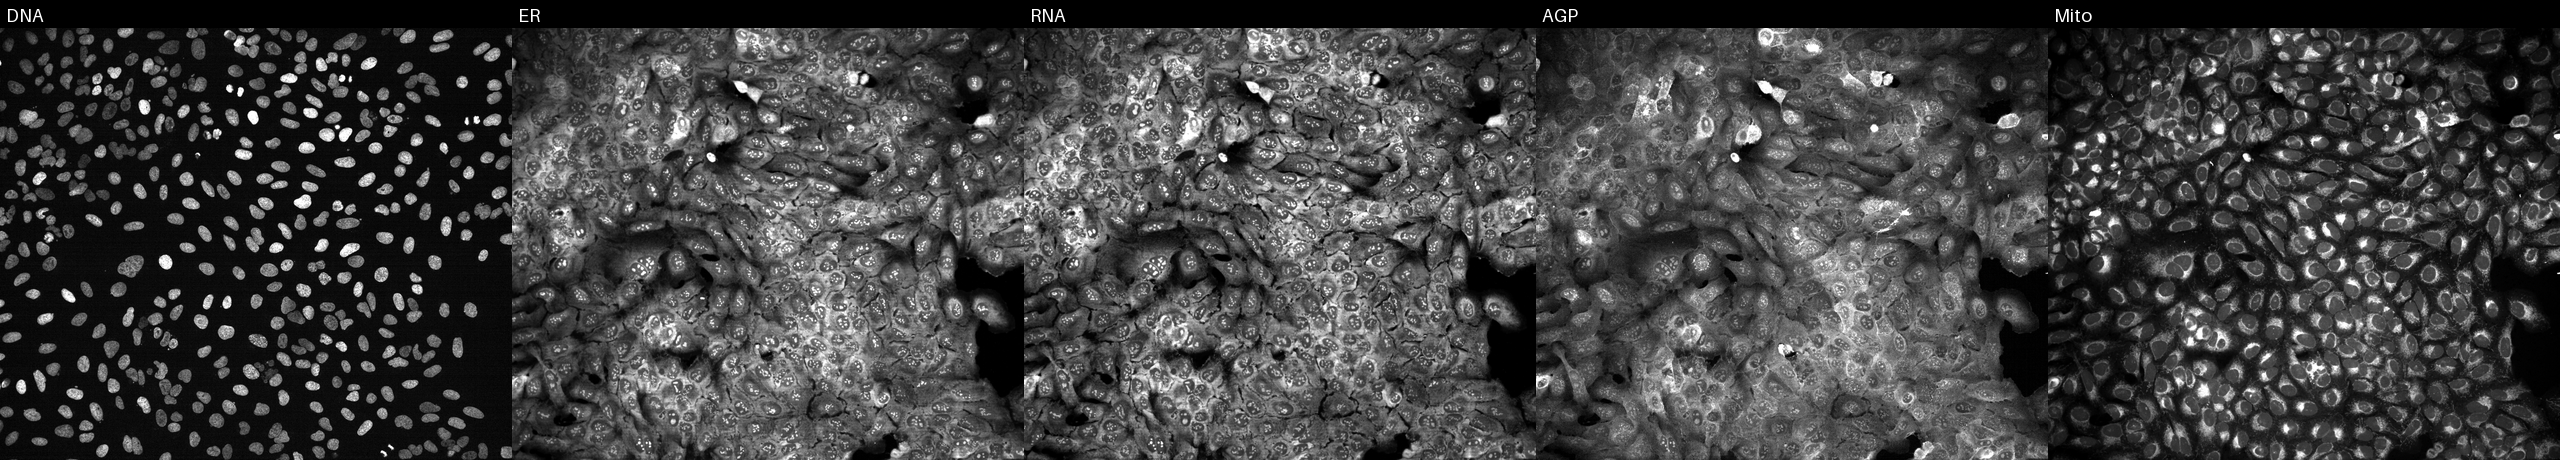
JUMP Cell Painting — CRISPR plate. U2OS cells with GALNT6 knocked out by CRISPR (JUMP id JCP2022_802598). Panels show, left to right, DNA, ER, RNA, AGP, and Mito. Source 13, plate CP-CC9-R4-03, well L15.